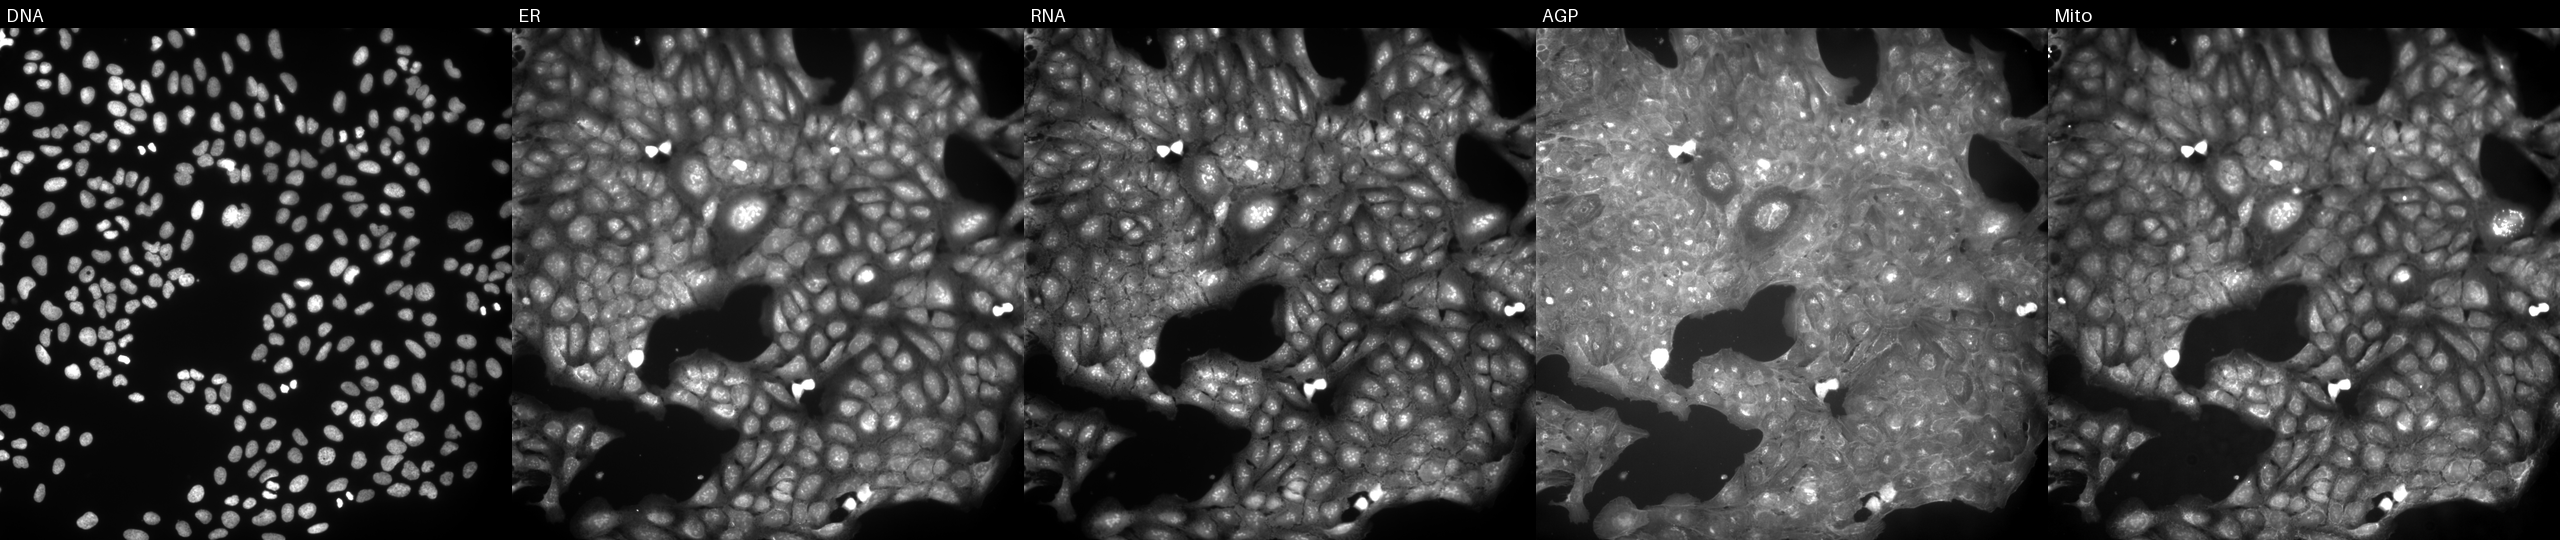
This image strip shows the five Cell Painting channels for a single field of U2OS cells treated with a small-molecule compound (InChIKey CRRRDHPZJYOLCB-UHFFFAOYSA-N) (JUMP id JCP2022_013033). Panels show, left to right, Hoechst 33342, concanavalin A, SYTO 14, phalloidin and WGA, MitoTracker.